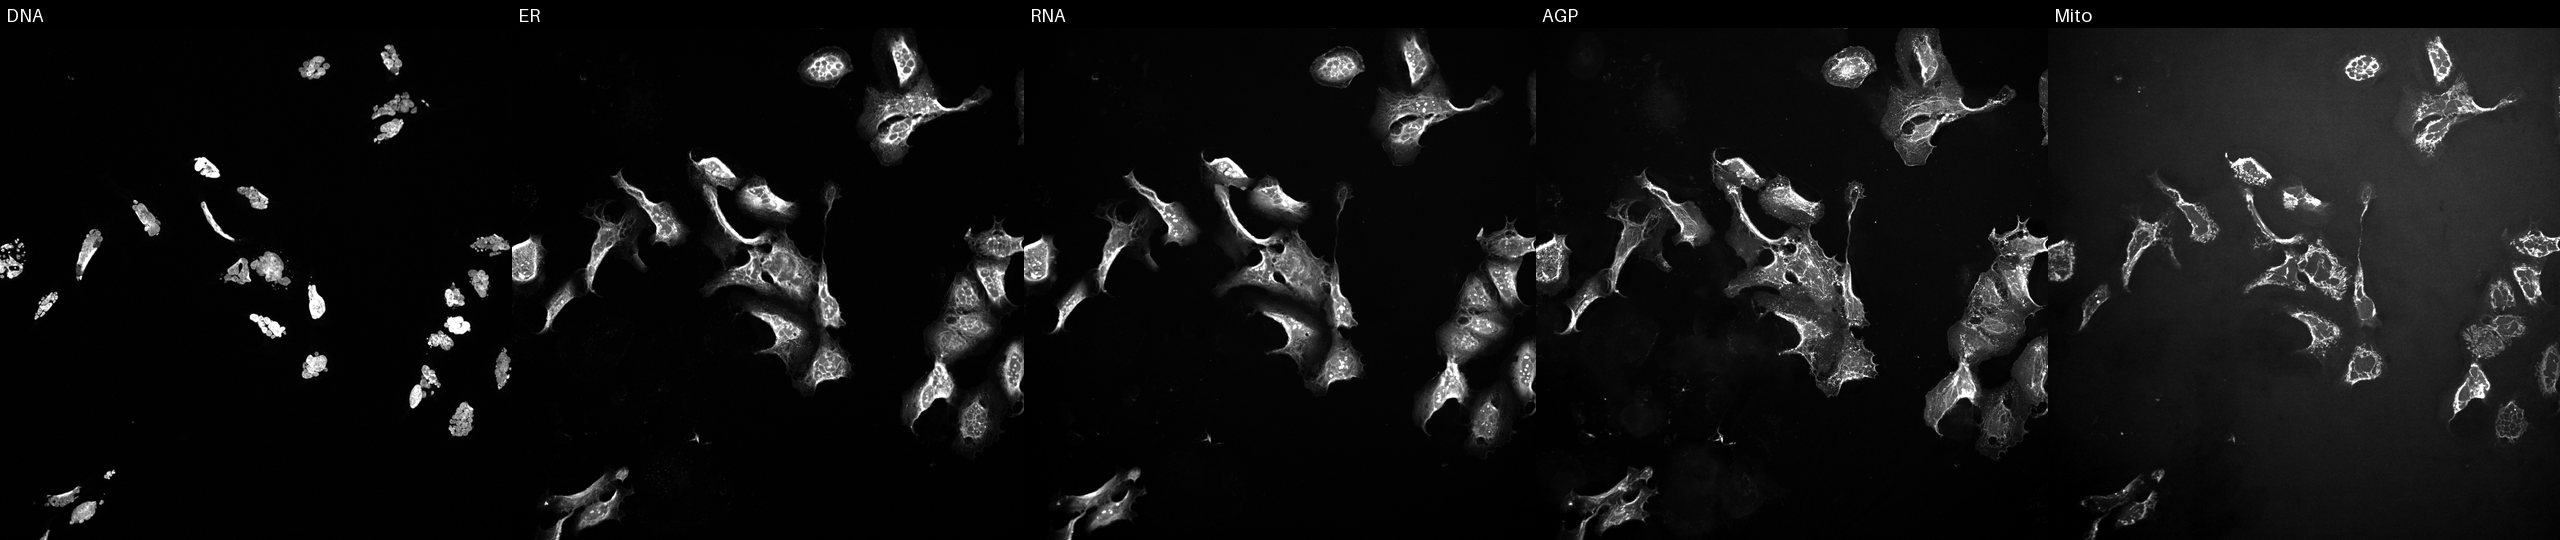
This image strip shows the five Cell Painting channels for a single field of U2OS cells exposed to a small-molecule compound (InChIKey QXRSDHAAWVKZLJ-UHFFFAOYSA-N). From left to right: DNA (nuclei); ER (endoplasmic reticulum); RNA (nucleoli and cytoplasmic RNA); AGP (actin cytoskeleton, Golgi, and plasma membrane); Mito (mitochondria).